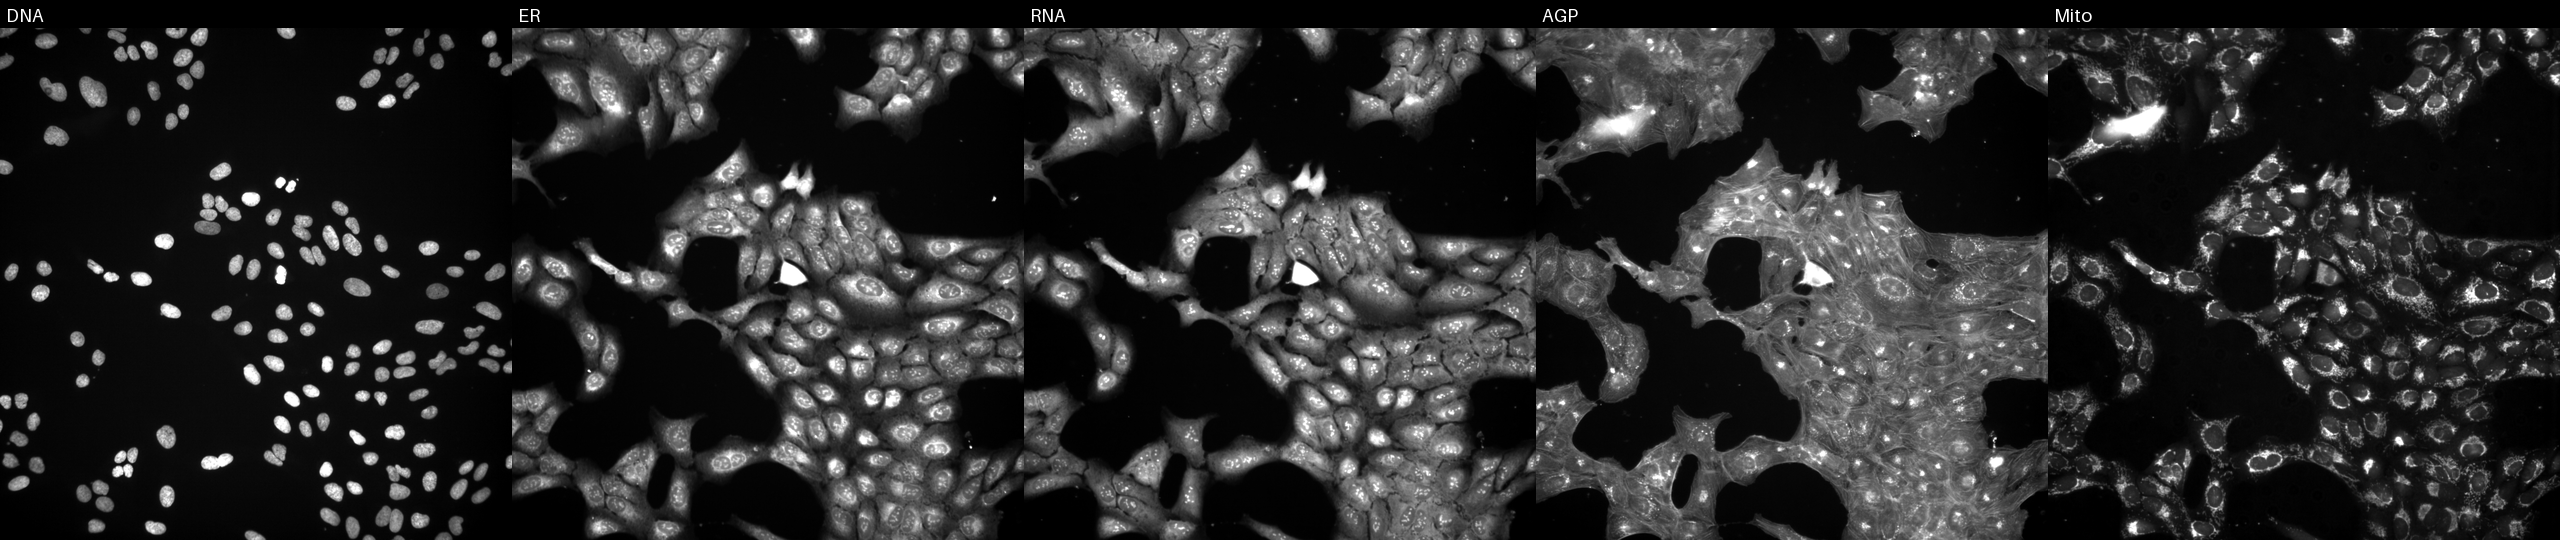
U2OS cells, Cell Painting assay, treated with a small-molecule compound (InChIKey XZLNIGJGWWADEU-UHFFFAOYSA-N) (JUMP id JCP2022_107048). Channels (left→right): DNA, ER, RNA, AGP, and Mito. Each panel is percentile-stretched 16-bit fluorescence.